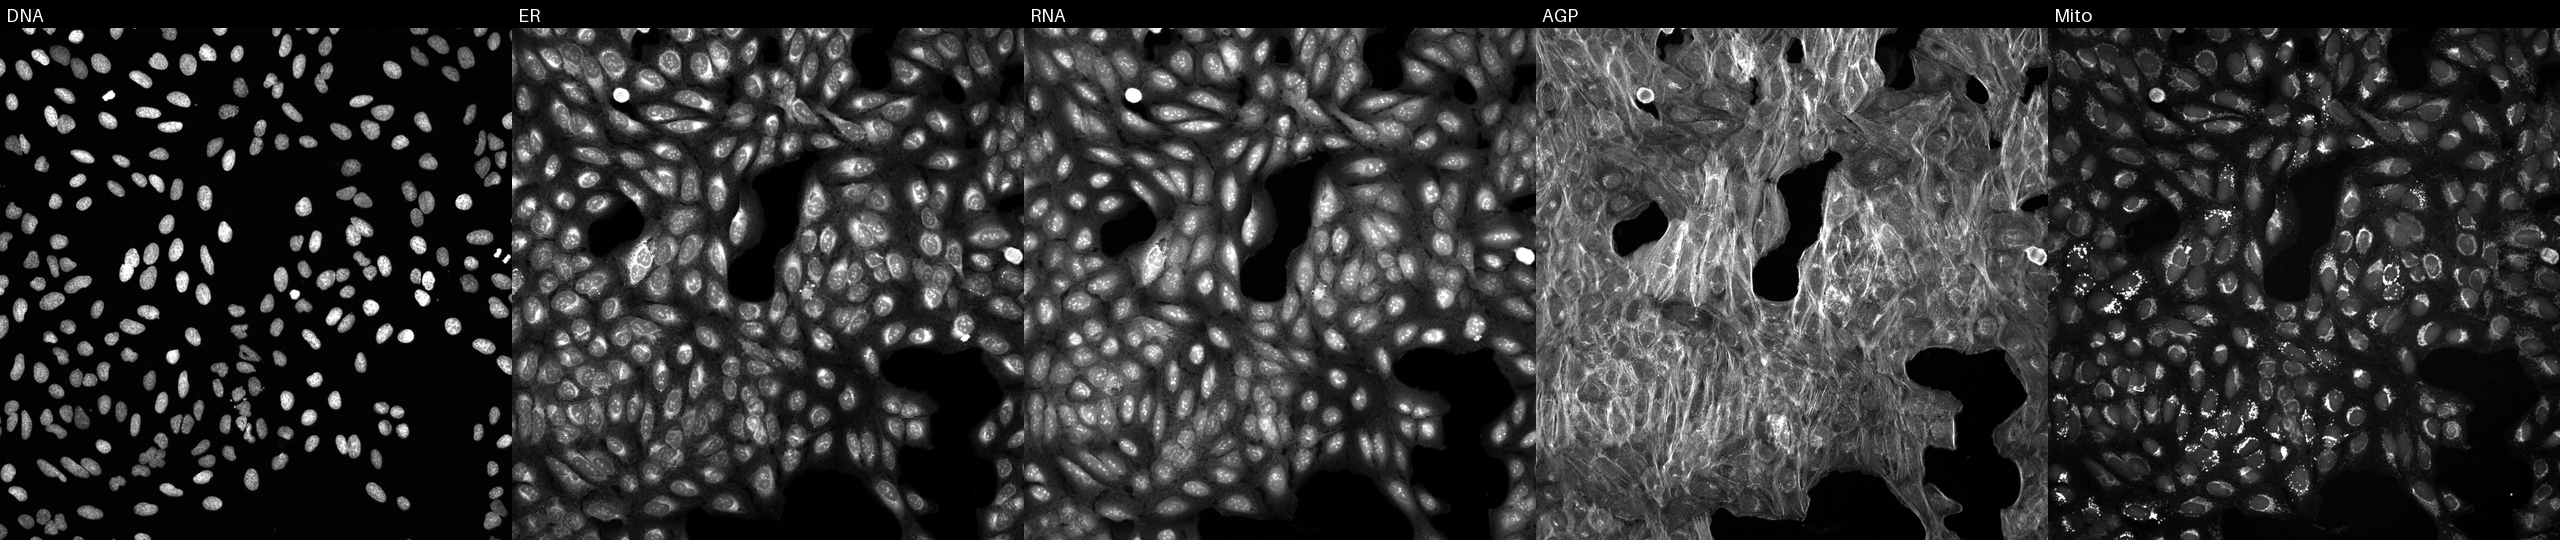
U2OS cells, Cell Painting assay, perturbed with a small-molecule compound (JUMP id JCP2022_100649). Panels show, left to right, Hoechst 33342, concanavalin A, SYTO 14, phalloidin and WGA, MitoTracker. Each panel is percentile-stretched 16-bit fluorescence.